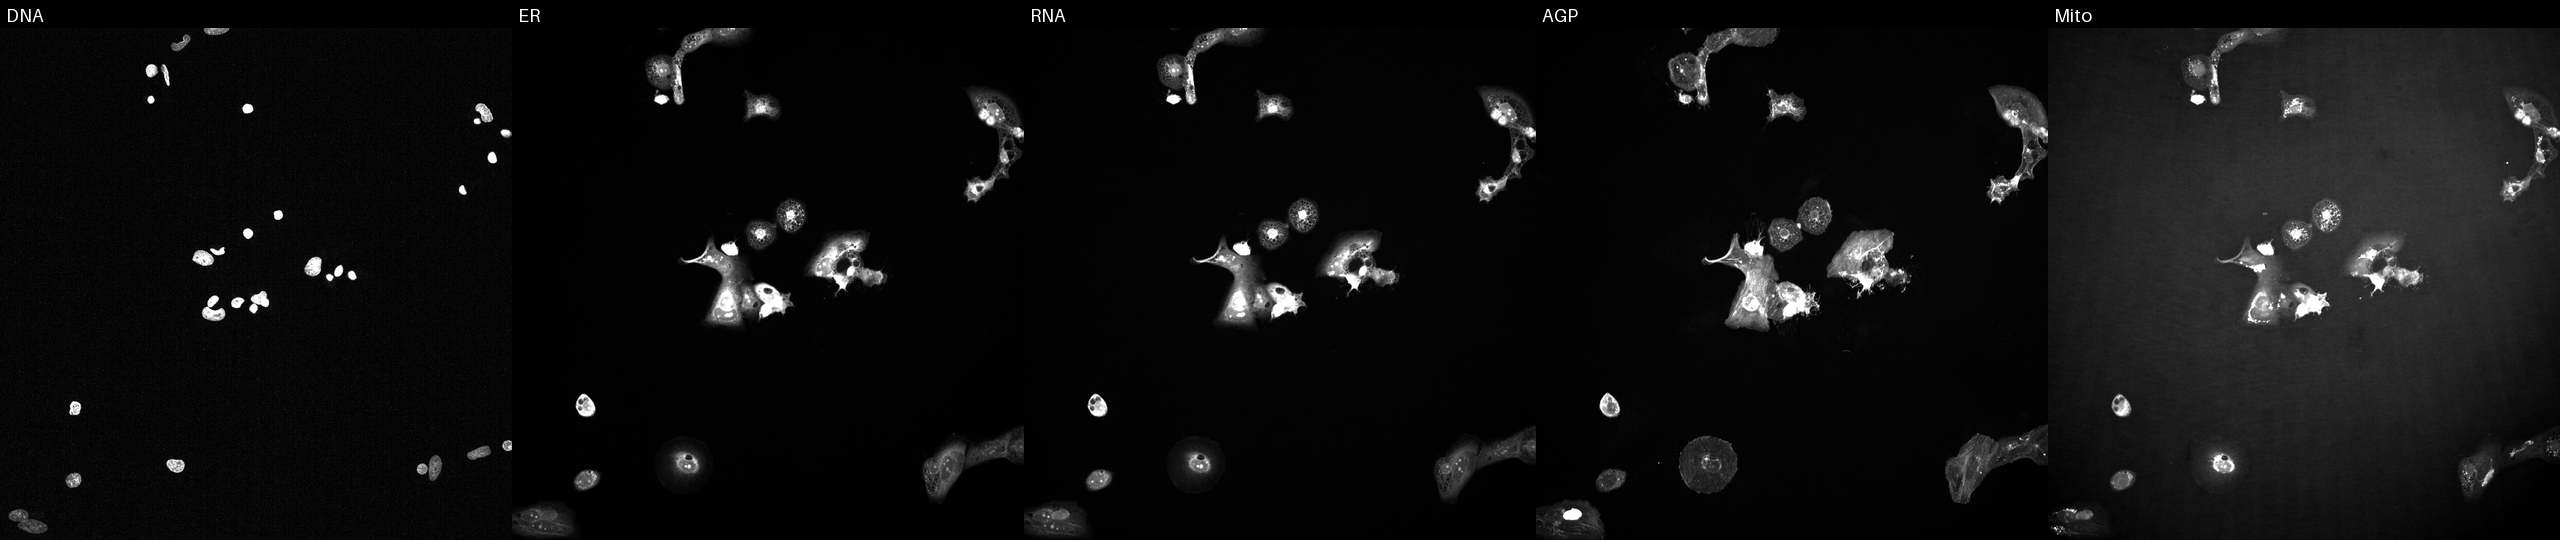
Channels (left→right): DNA, ER, RNA, AGP, and Mito. U2OS osteosarcoma cells exposed to a small-molecule compound (InChIKey MNYJJHBAEYKXEG-UHFFFAOYSA-N). Cell Painting assay, JUMP-CP dataset. Source 2, plate 1053600674, well B22.